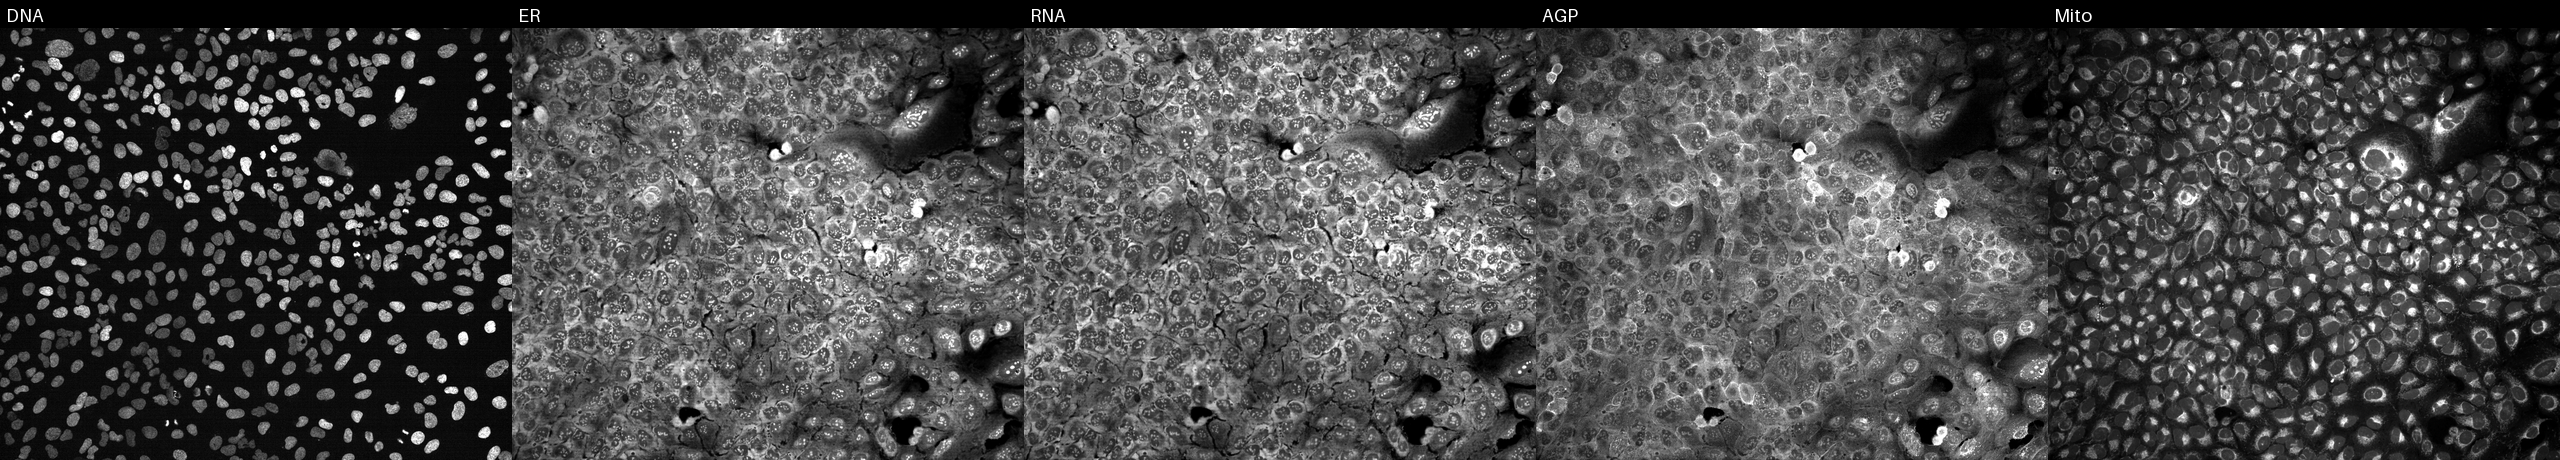
U2OS cells, Cell Painting assay, following CRISPR knockout of IL9. Panels show, left to right, DNA (nuclei); ER (endoplasmic reticulum); RNA (nucleoli and cytoplasmic RNA); AGP (actin cytoskeleton, Golgi, and plasma membrane); Mito (mitochondria). Each panel is percentile-stretched 16-bit fluorescence.